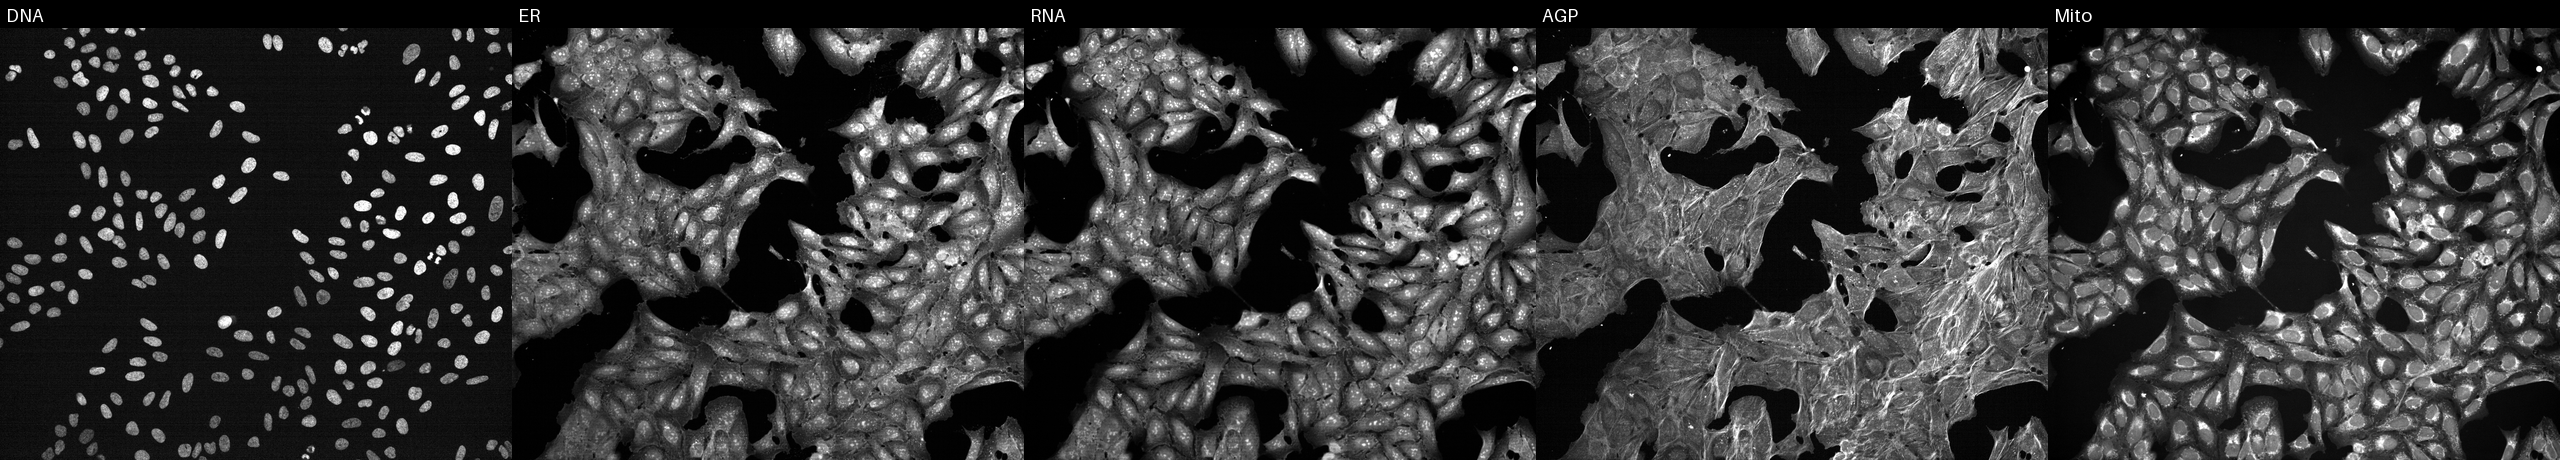
This image strip shows the five Cell Painting channels for a single field of U2OS cells treated with DMSO vehicle only (negative control) (JUMP id JCP2022_033924). Channels (left→right): DNA (nuclei); ER (endoplasmic reticulum); RNA (nucleoli and cytoplasmic RNA); AGP (actin cytoskeleton, Golgi, and plasma membrane); Mito (mitochondria). Source 7, plate CP3-SC1-25, well P24.